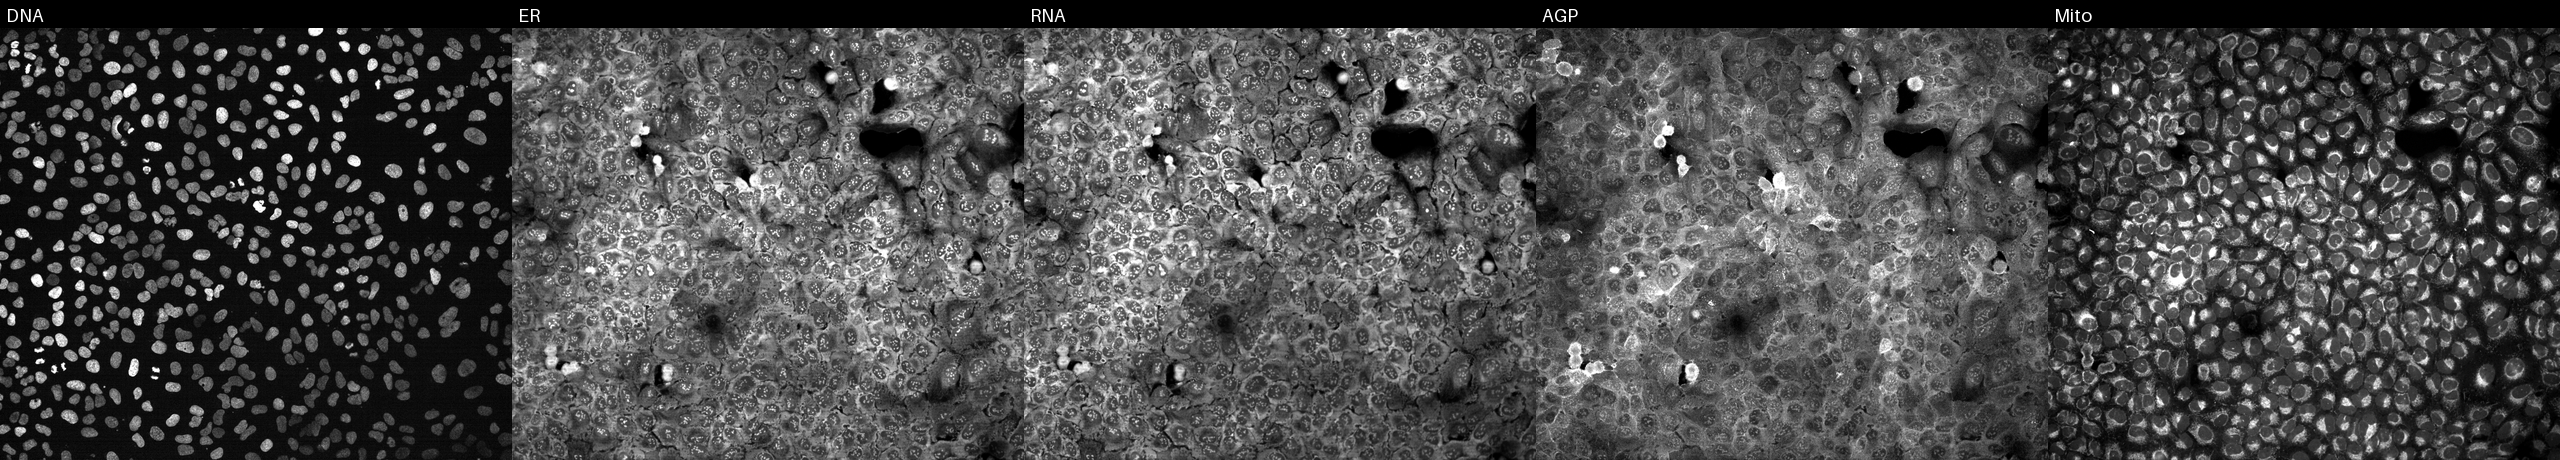
U2OS cells, Cell Painting assay, following CRISPR knockout of MICAL2 (JUMP id JCP2022_804174). Panels show, left to right, Hoechst 33342, concanavalin A, SYTO 14, phalloidin and WGA, MitoTracker. Each panel is percentile-stretched 16-bit fluorescence.